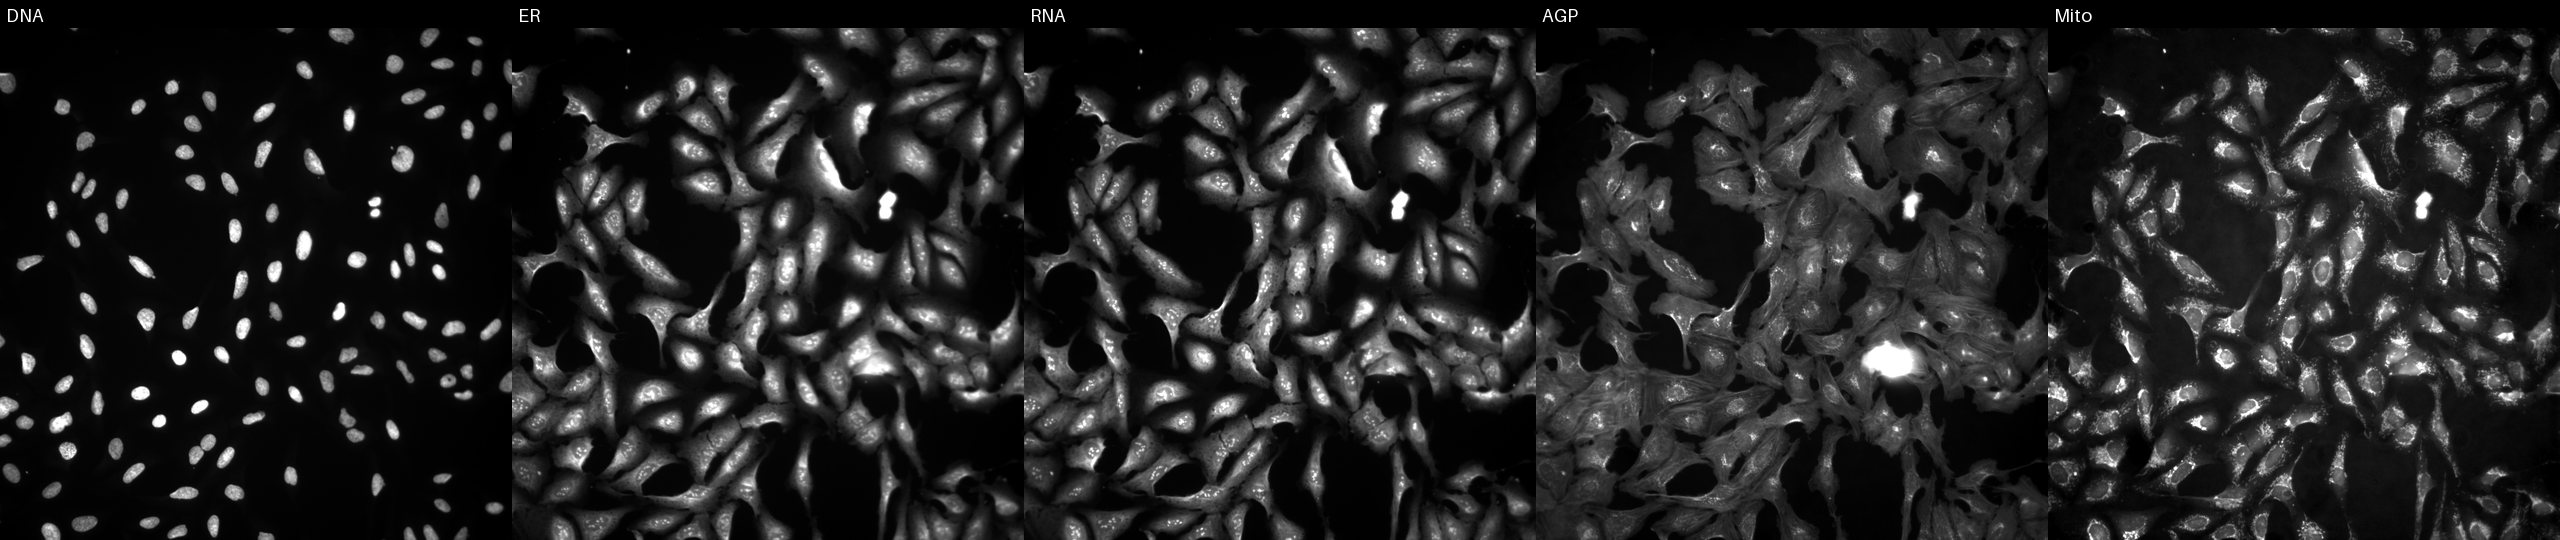
JUMP Cell Painting — ORF plate. U2OS cells transduced with an ORF construct for ADIG (JUMP id JCP2022_915065). Channels (left→right): Hoechst 33342, concanavalin A, SYTO 14, phalloidin and WGA, MitoTracker. Source 4, plate BR00124784, well J23.